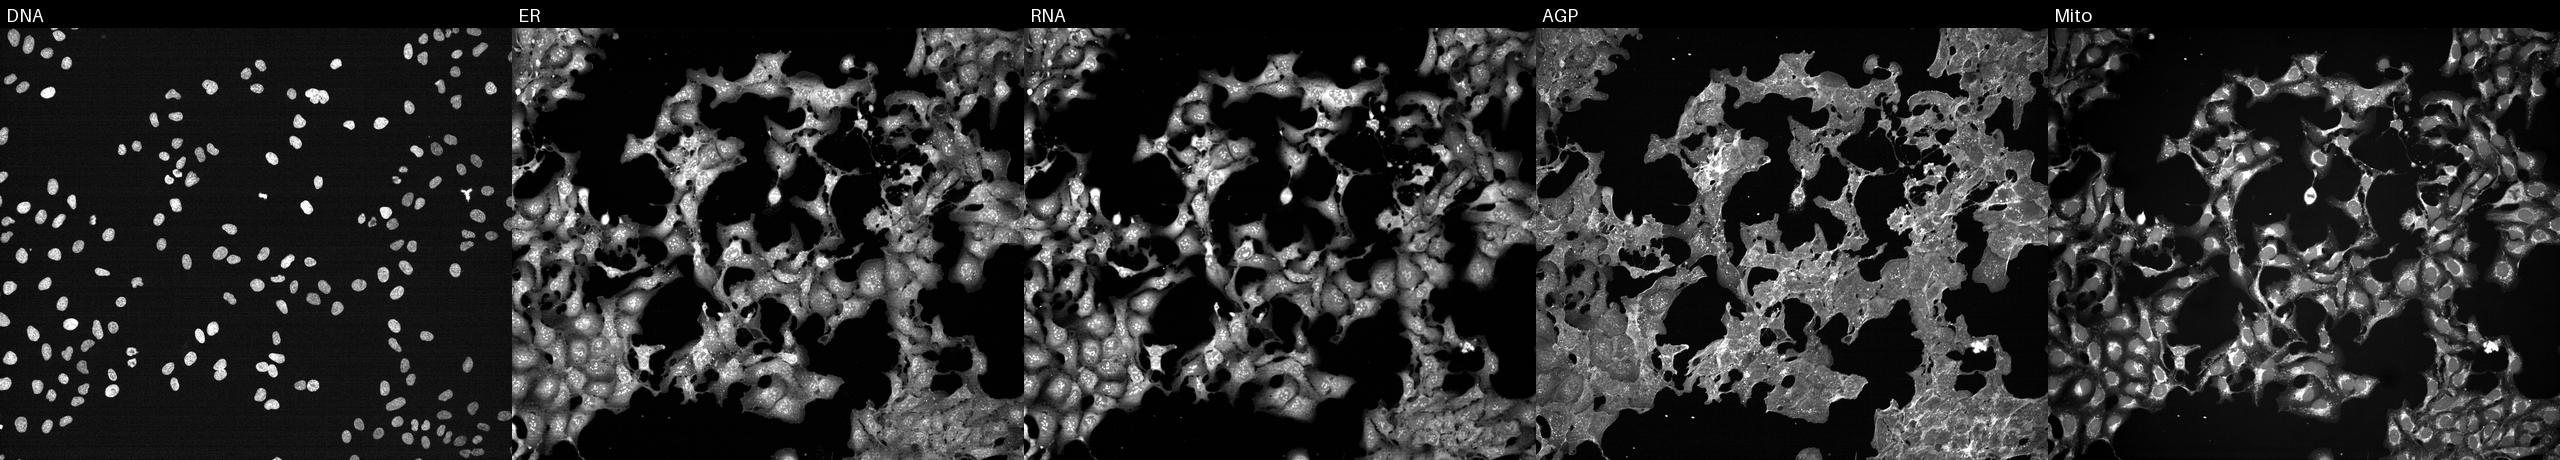
This image strip shows the five Cell Painting channels for a single field of U2OS cells perturbed with a small-molecule compound (InChIKey GDVRVPIXWXOKQO-UHFFFAOYSA-N) (JUMP id JCP2022_024824). Panels show, left to right, Hoechst 33342, concanavalin A, SYTO 14, phalloidin and WGA, MitoTracker. Source 7, plate CP3-SC1-25, well E19.